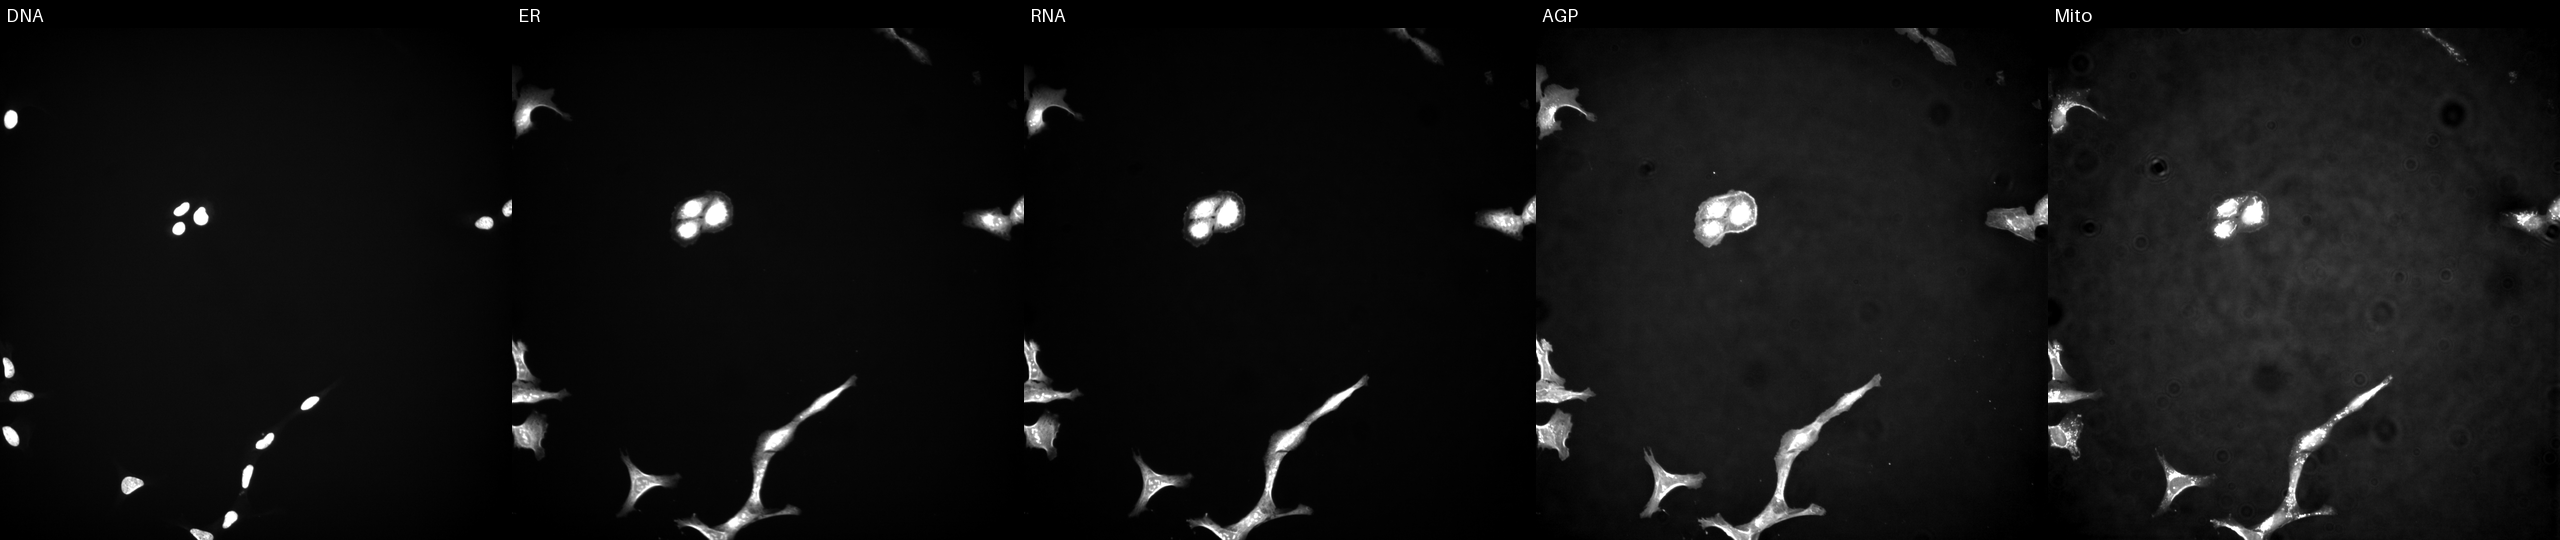
Five-channel Cell Painting image of U2OS cells with STK10 overexpressed (ORF) (JUMP id JCP2022_910410). Panels show, left to right, Hoechst 33342, concanavalin A, SYTO 14, phalloidin and WGA, MitoTracker.